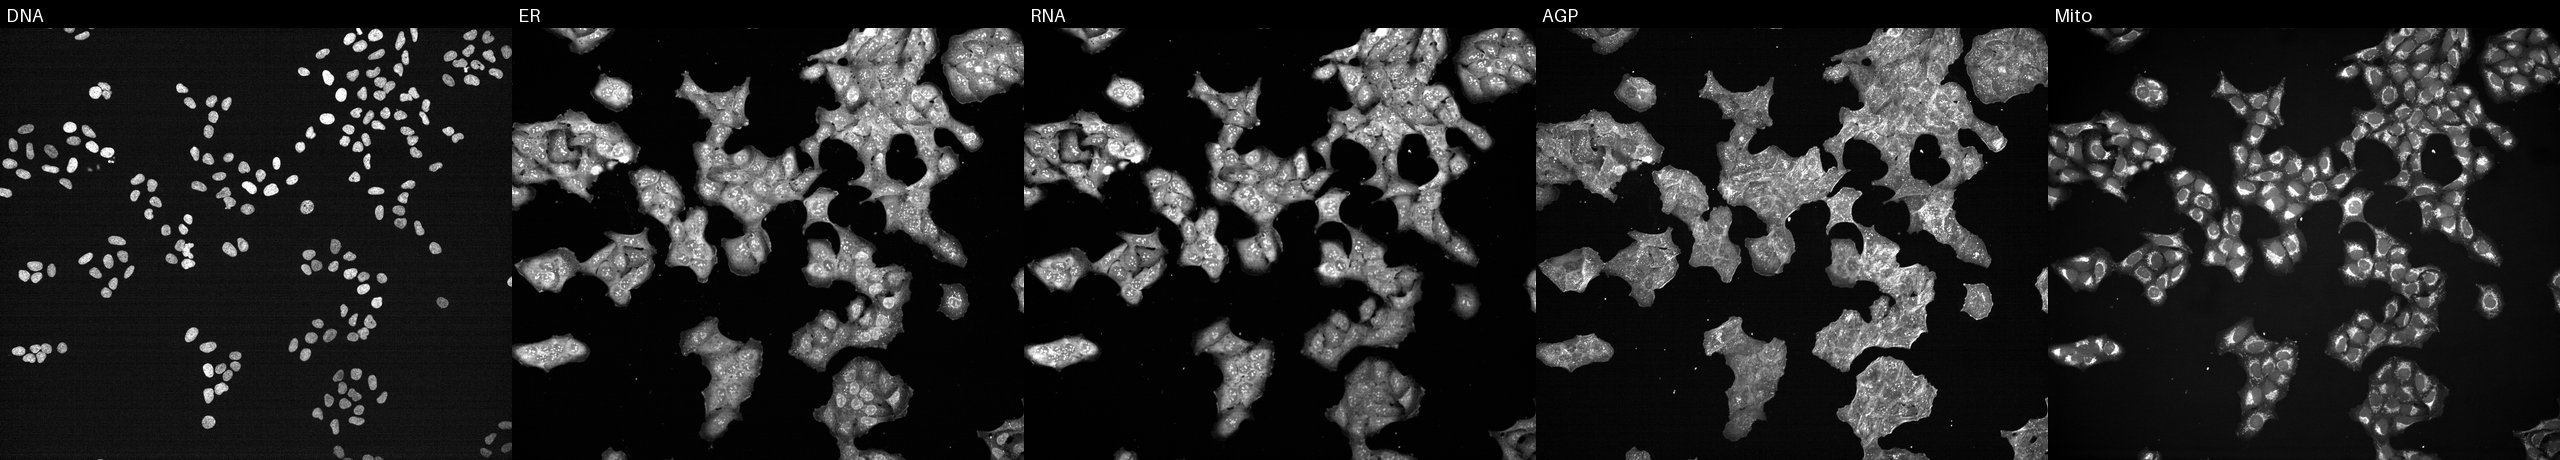
Five-channel Cell Painting image of U2OS cells treated with NVS-PAK1-1 (positive-control compound). Channels (left→right): DNA (nuclei); ER (endoplasmic reticulum); RNA (nucleoli and cytoplasmic RNA); AGP (actin cytoskeleton, Golgi, and plasma membrane); Mito (mitochondria). Source 7, plate CP3-SC1-25, well J13.